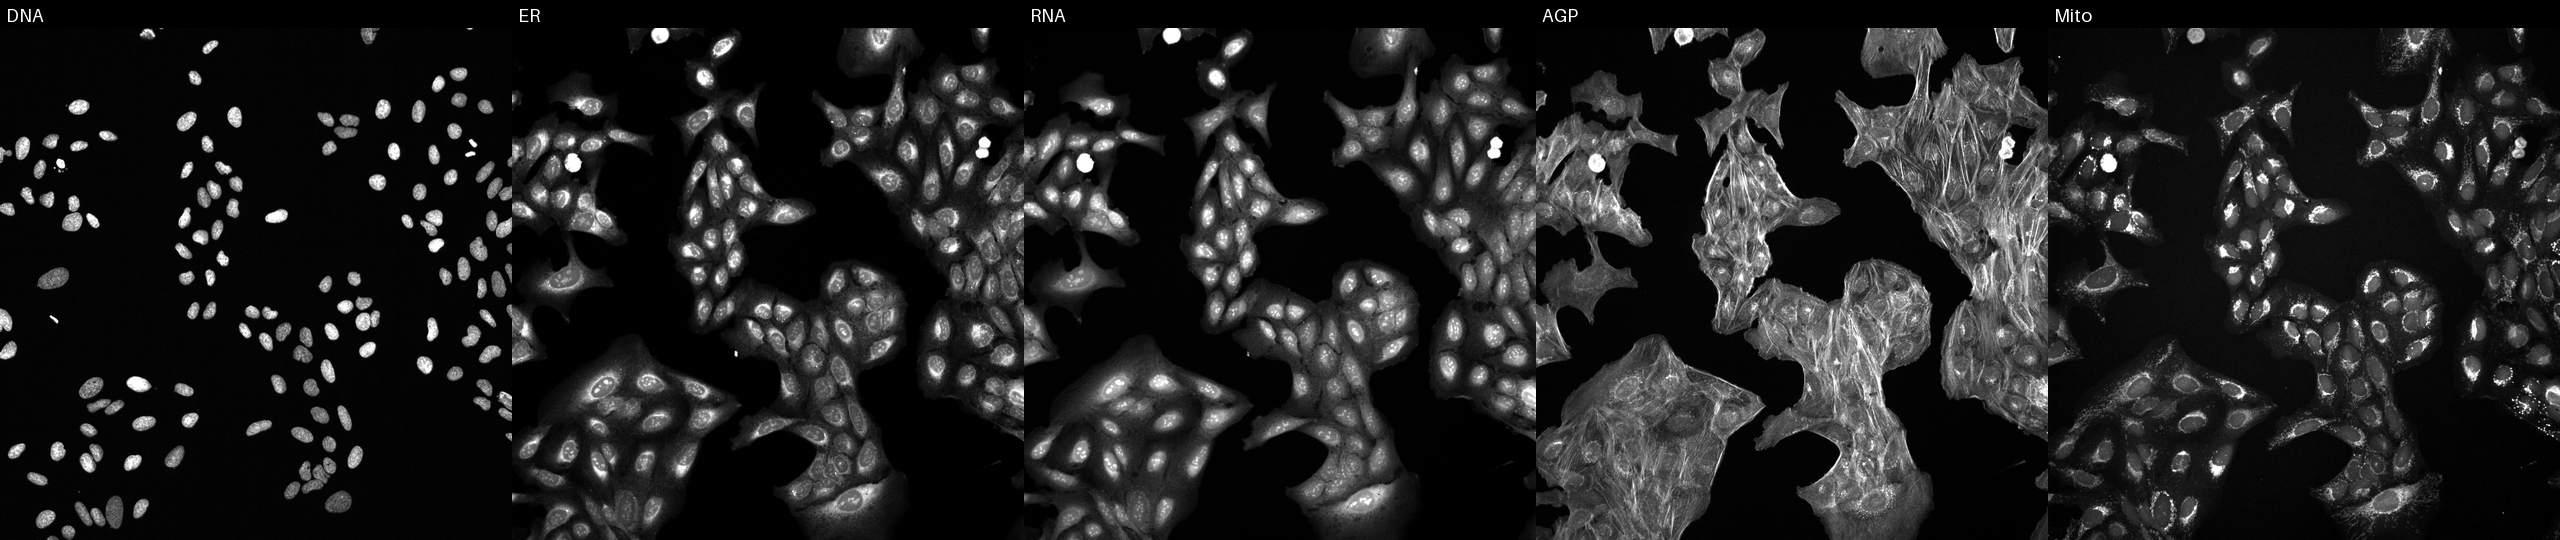
U2OS cells, Cell Painting assay, treated with a small-molecule compound (InChIKey BFOPGXWSOKADSF-UHFFFAOYSA-N) (JUMP id JCP2022_005999). From left to right: DNA, ER, RNA, AGP, and Mito. Each panel is percentile-stretched 16-bit fluorescence.